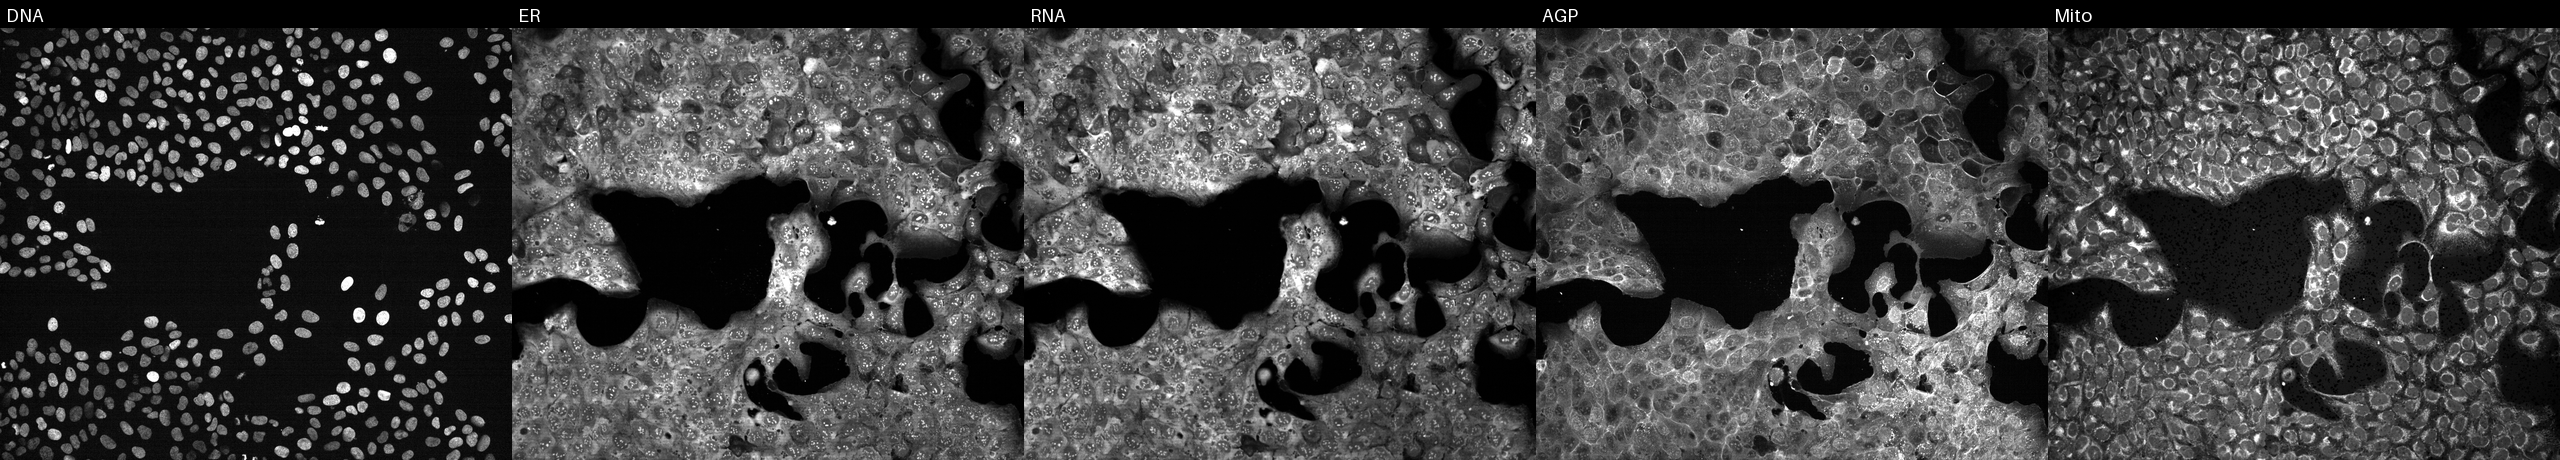
High-content fluorescence microscopy (Cell Painting). Cell line: U2OS. Perturbation: treated with LY2109761 (positive-control compound) (JUMP id JCP2022_035095). The five panels, left to right, show DNA, ER, RNA, AGP, and Mito. Source 13, plate CP-CC9-R4-04, well A24.